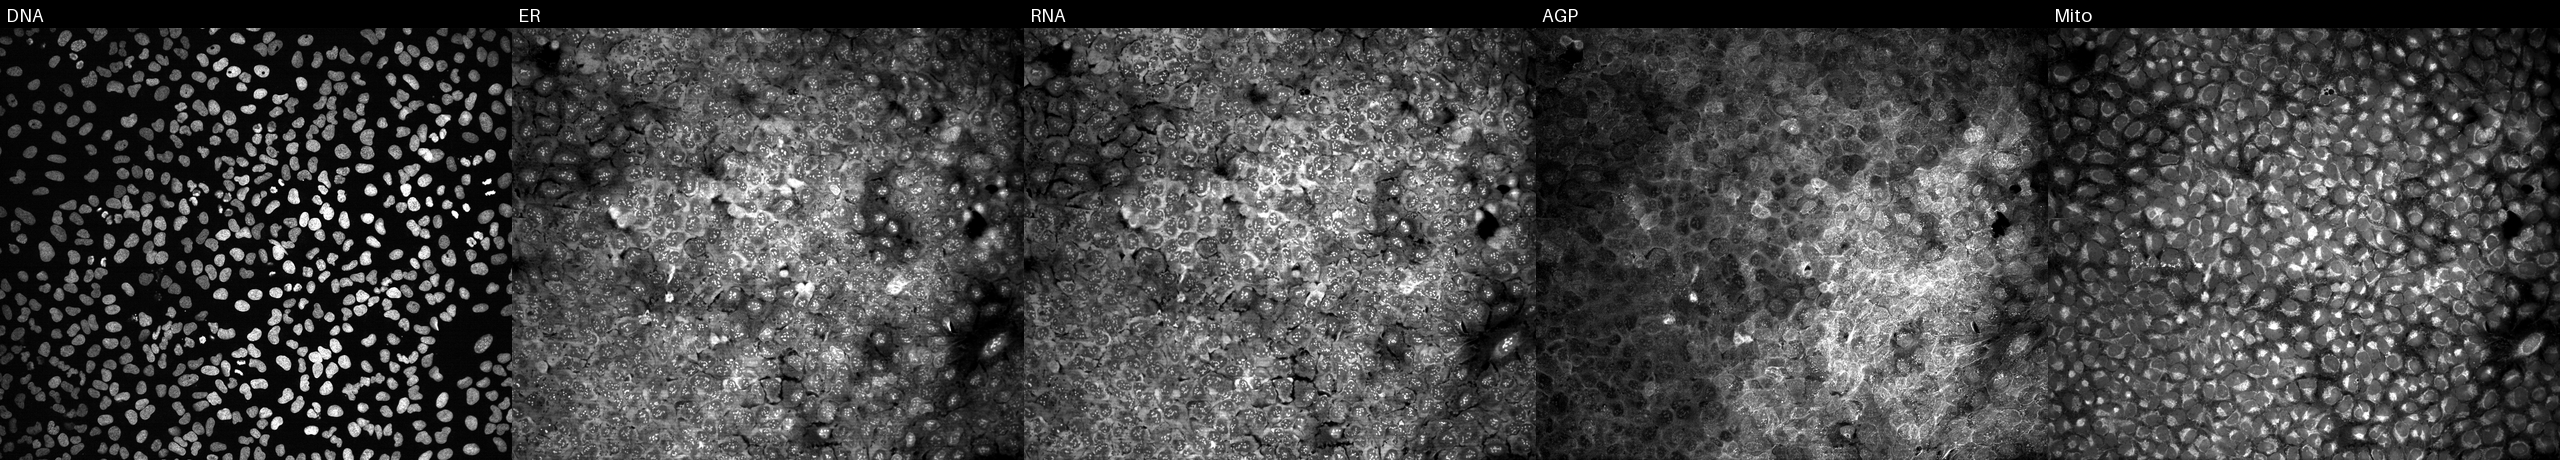
This image strip shows the five Cell Painting channels for a single field of U2OS cells with no CRISPR guide (negative control) (JUMP id JCP2022_800001). Panels show, left to right, DNA, ER, RNA, AGP, and Mito.